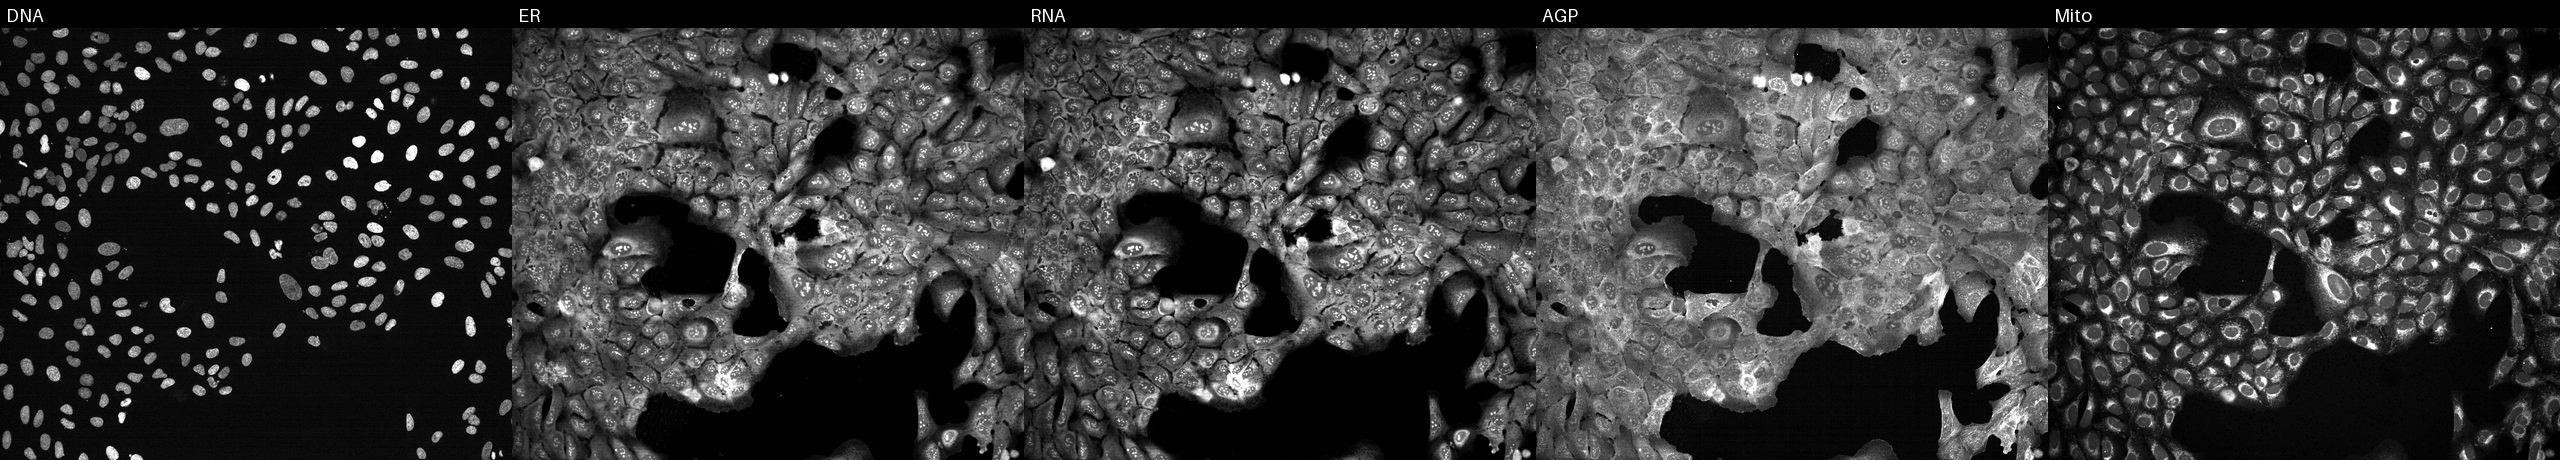
Five-channel Cell Painting image of U2OS cells CRISPR-edited to disrupt OGDHL (JUMP id JCP2022_804779). From left to right: Hoechst 33342, concanavalin A, SYTO 14, phalloidin and WGA, MitoTracker. Source 13, plate CP-CC9-R3-02, well J08.